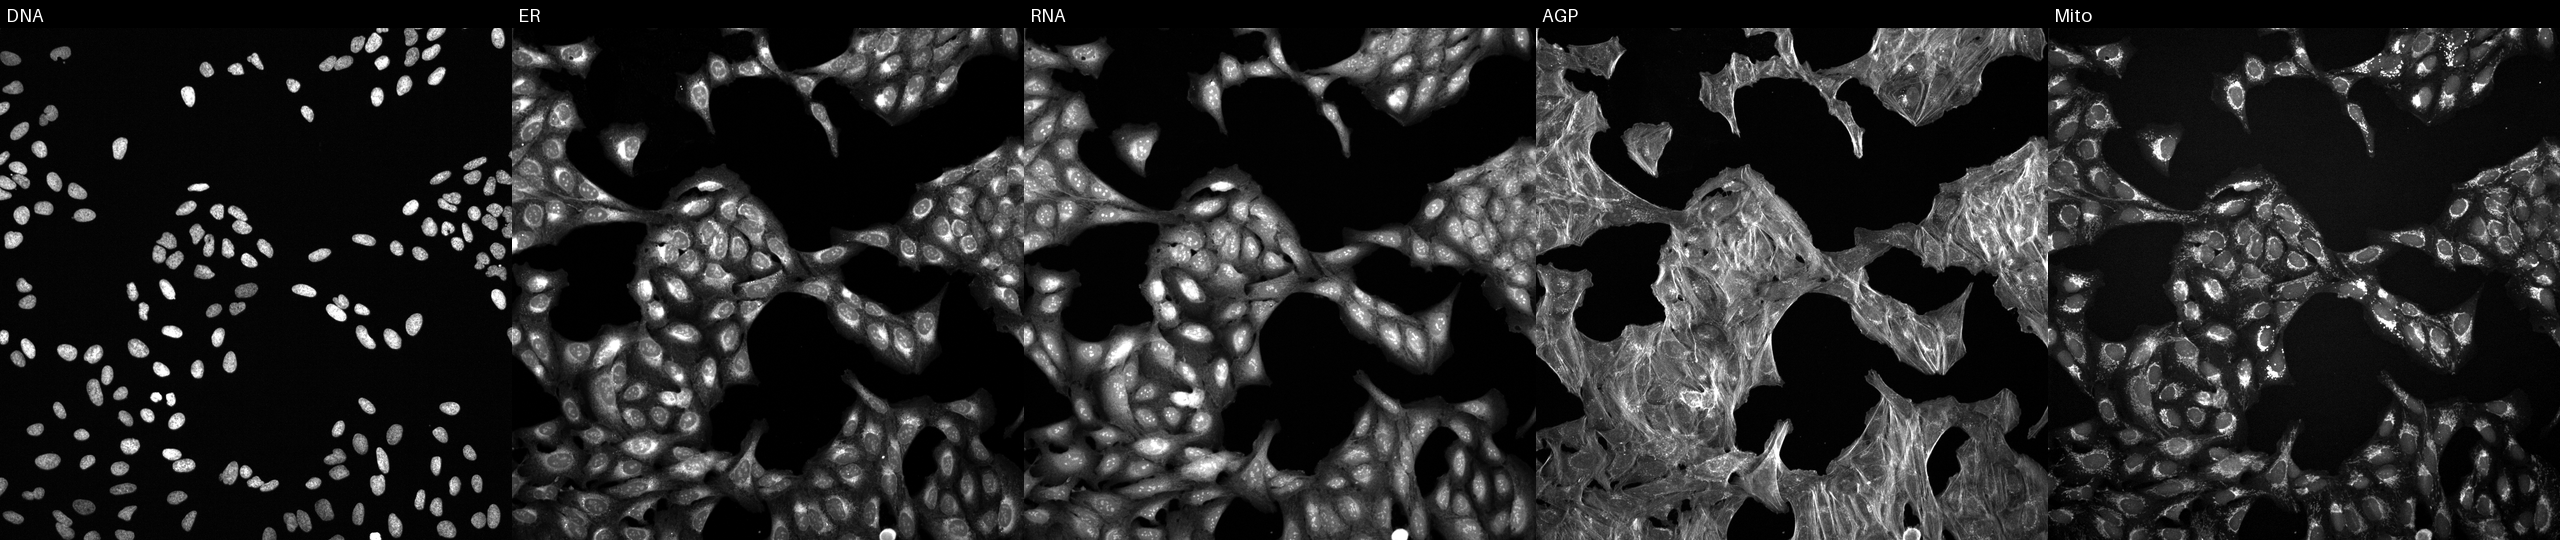
U2OS cells, Cell Painting assay, perturbed with a small-molecule compound (JUMP id JCP2022_089383). Panels show, left to right, DNA (nuclei); ER (endoplasmic reticulum); RNA (nucleoli and cytoplasmic RNA); AGP (actin cytoskeleton, Golgi, and plasma membrane); Mito (mitochondria). Each panel is percentile-stretched 16-bit fluorescence.